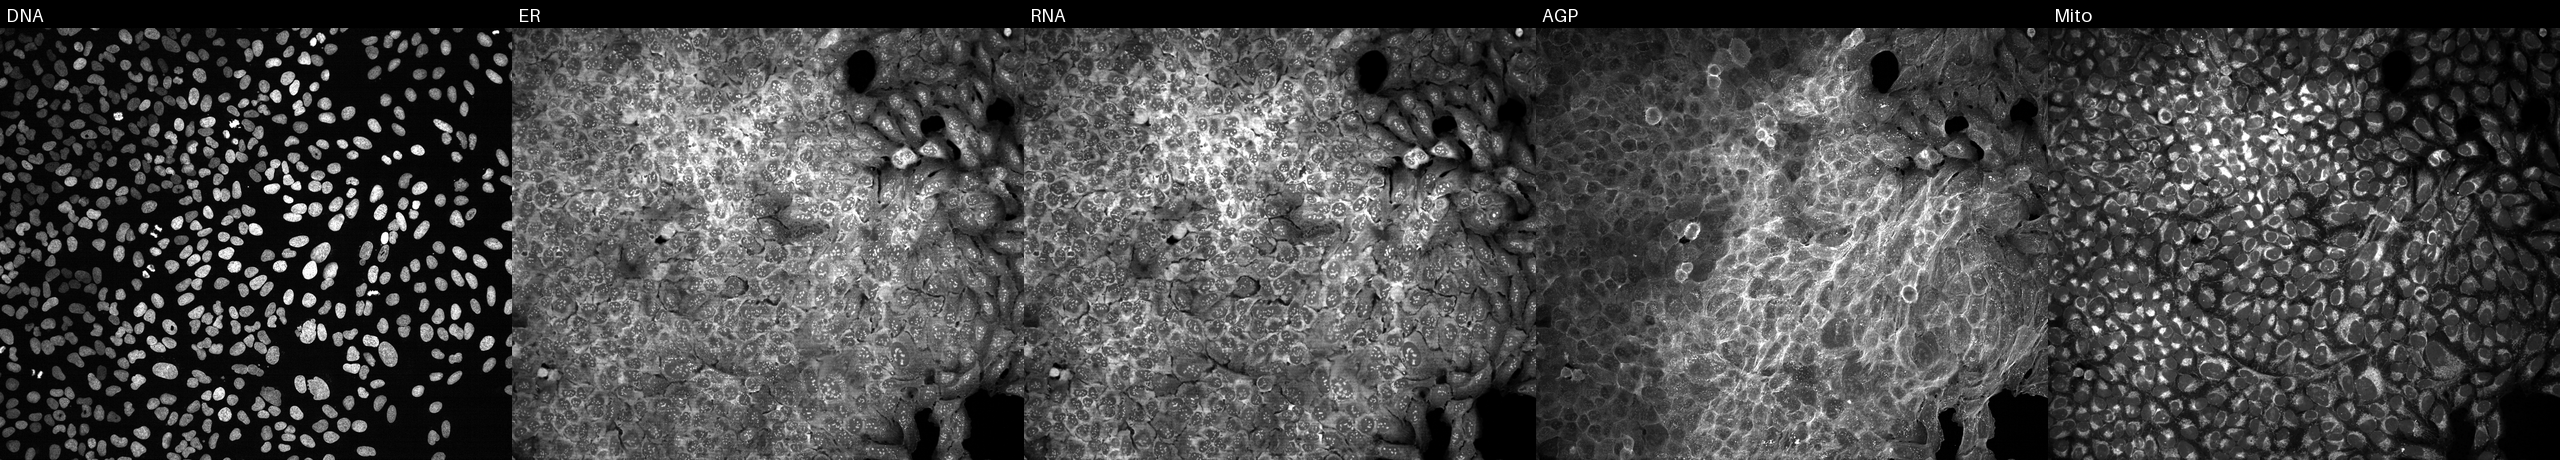
U2OS cells, Cell Painting assay, treated with dexamethasone (positive-control compound). From left to right: DNA (nuclei); ER (endoplasmic reticulum); RNA (nucleoli and cytoplasmic RNA); AGP (actin cytoskeleton, Golgi, and plasma membrane); Mito (mitochondria). Each panel is percentile-stretched 16-bit fluorescence.